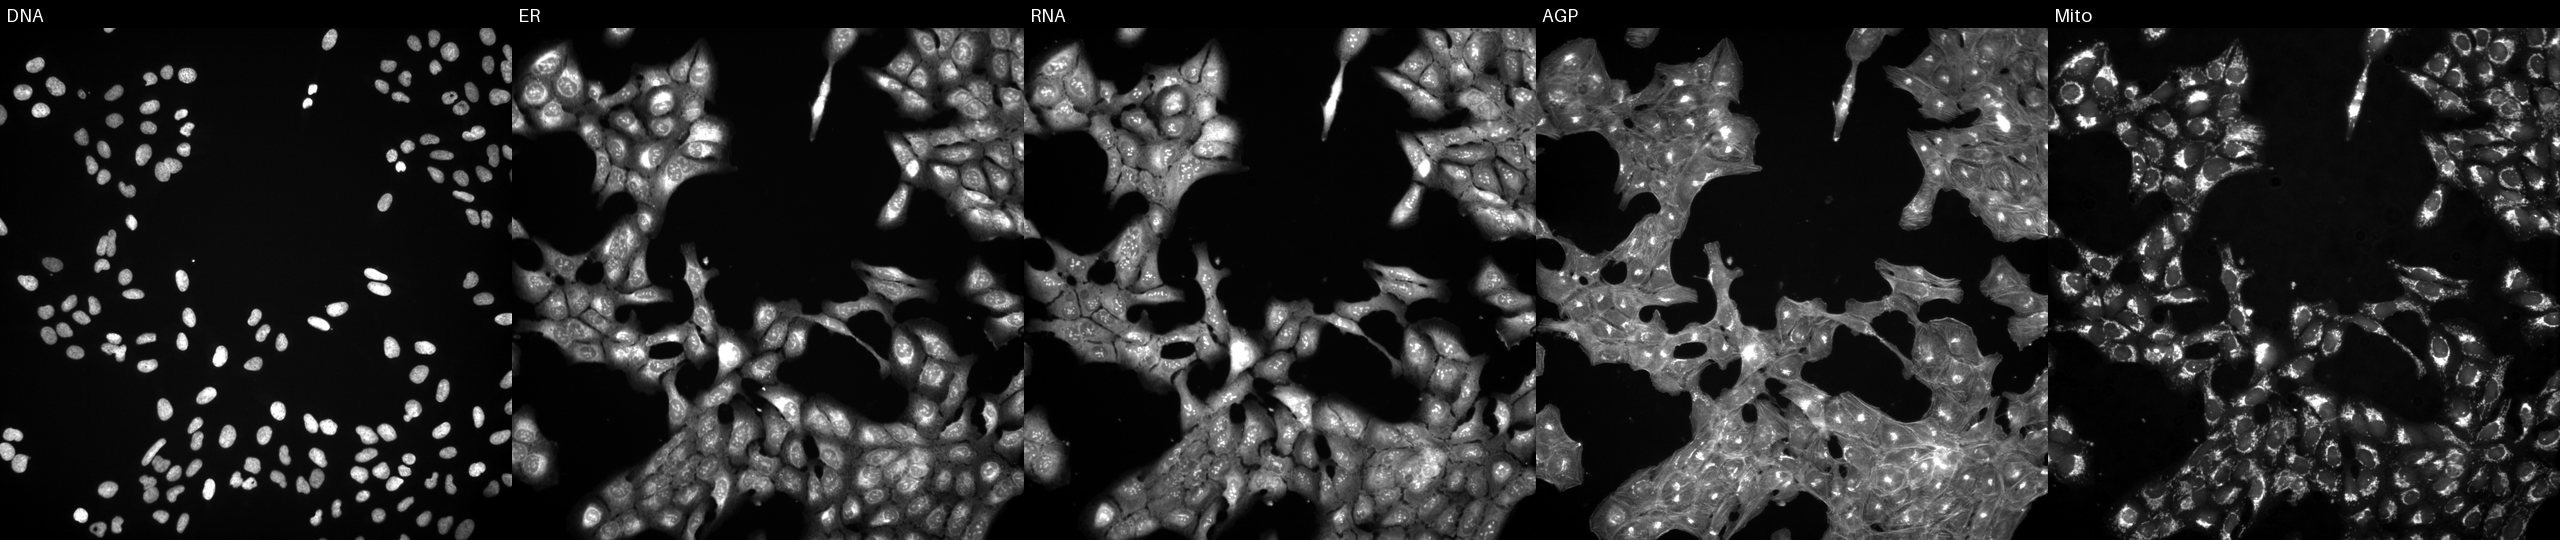
High-content fluorescence microscopy (Cell Painting). Cell line: U2OS. Perturbation: treated with a small-molecule compound [SMILES: Cc1ccc(C)n1-c1cc(S(=O)(=O)N2CCOCC2)ccc1N1CCCC1]. The five panels, left to right, show DNA, ER, RNA, AGP, and Mito.